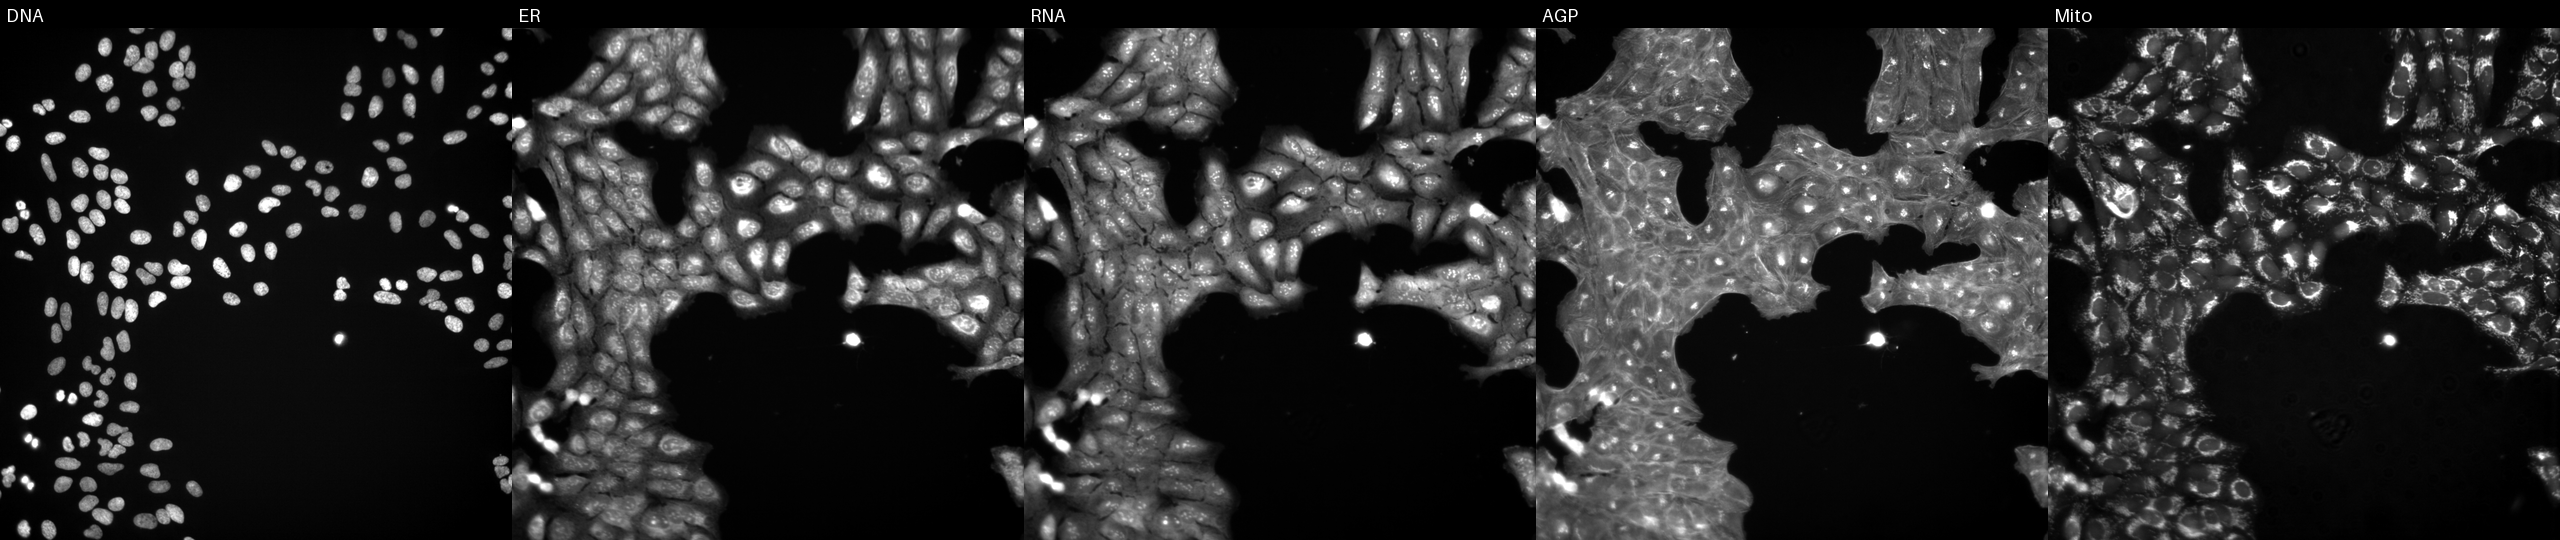
Five-channel Cell Painting image of U2OS cells treated with a small-molecule compound (JUMP id JCP2022_100264). The five panels, left to right, show Hoechst 33342, concanavalin A, SYTO 14, phalloidin and WGA, MitoTracker.